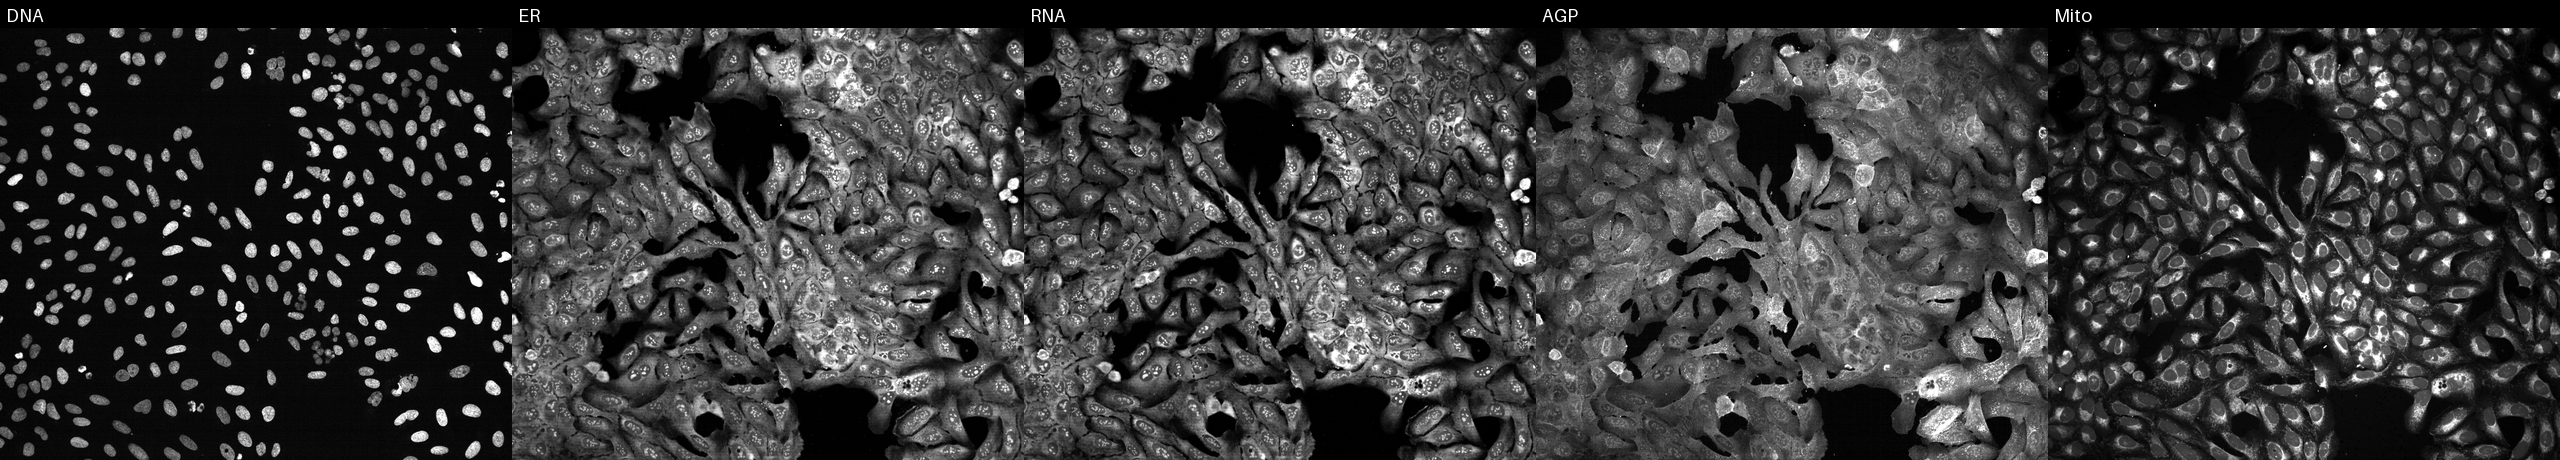
Five-channel Cell Painting image of U2OS cells CRISPR-edited to disrupt COX6B1. From left to right: Hoechst 33342, concanavalin A, SYTO 14, phalloidin and WGA, MitoTracker.